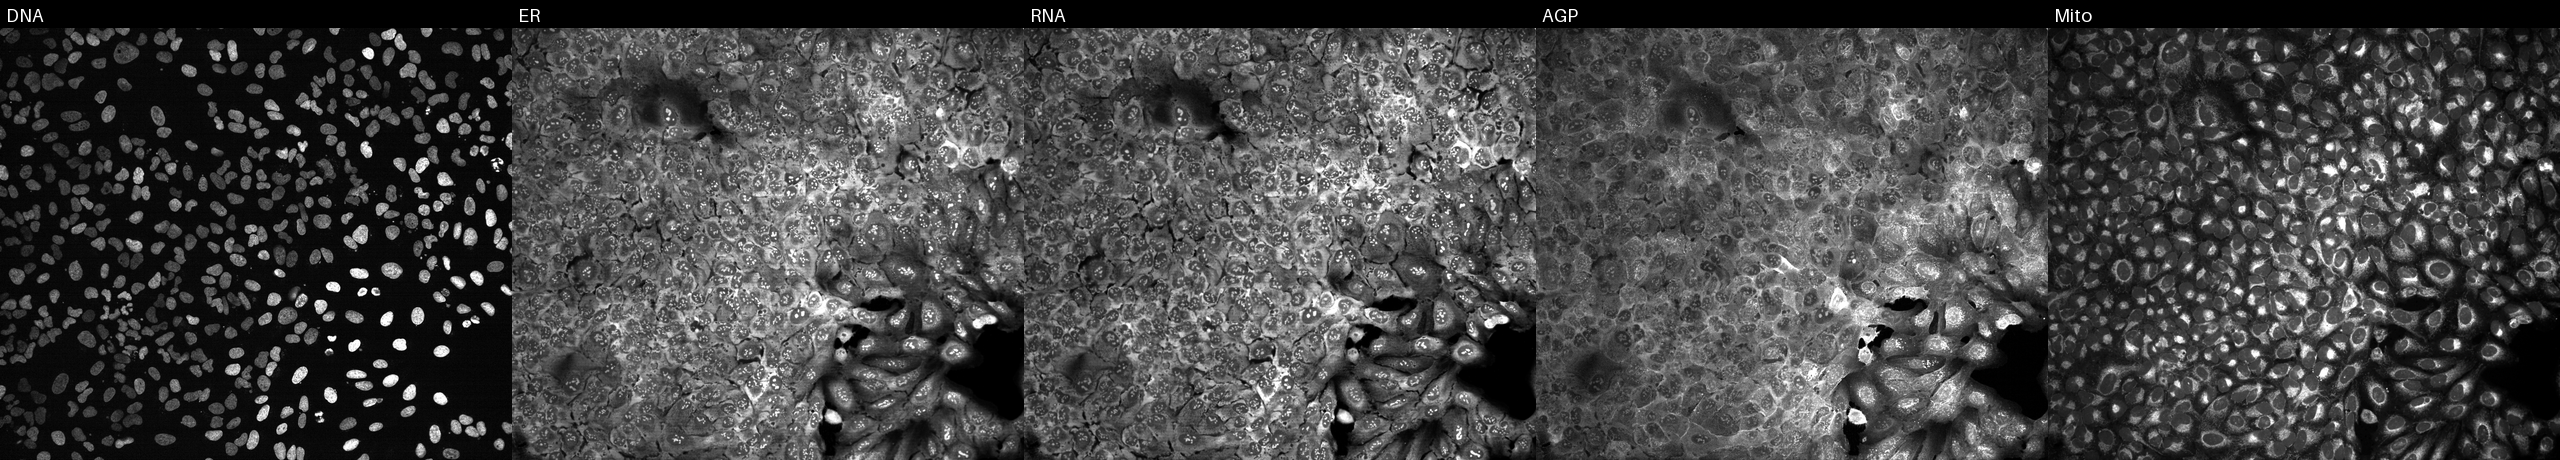
Channels (left→right): DNA, ER, RNA, AGP, and Mito. U2OS osteosarcoma cells with DAGLB knocked out by CRISPR (JUMP id JCP2022_801672). Cell Painting assay, JUMP-CP dataset. Source 13, plate CP-CC9-R4-04, well C06.